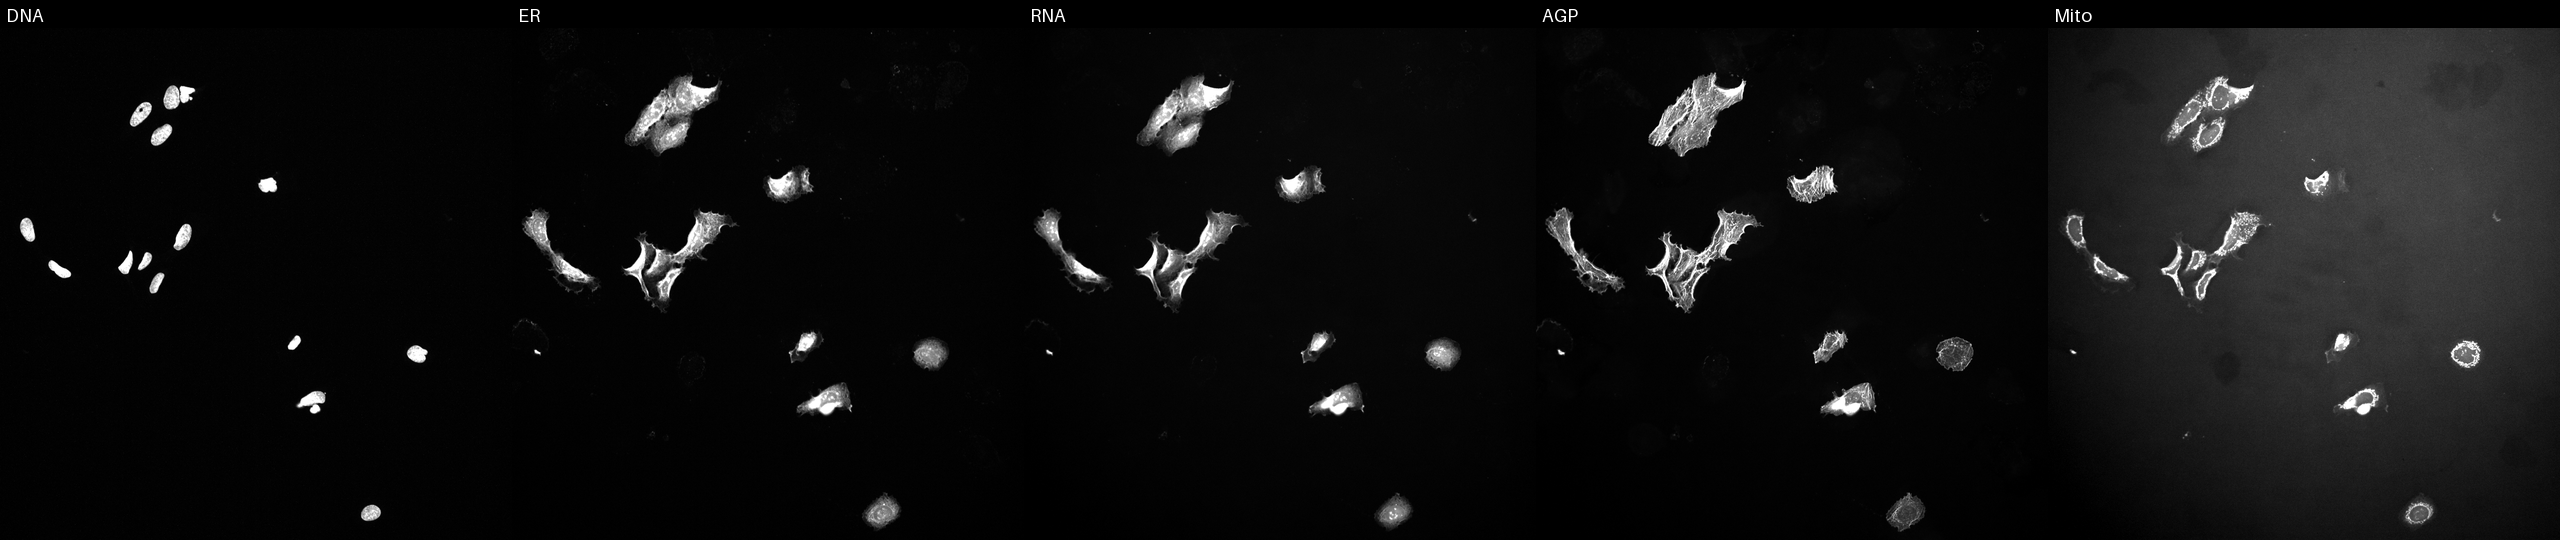
Five-channel Cell Painting image of U2OS cells perturbed with a small-molecule compound (InChIKey CWHUFRVAEUJCEF-UHFFFAOYSA-N) (JUMP id JCP2022_013856). From left to right: Hoechst 33342, concanavalin A, SYTO 14, phalloidin and WGA, MitoTracker. Source 10, plate Dest210726-160150, well G14.